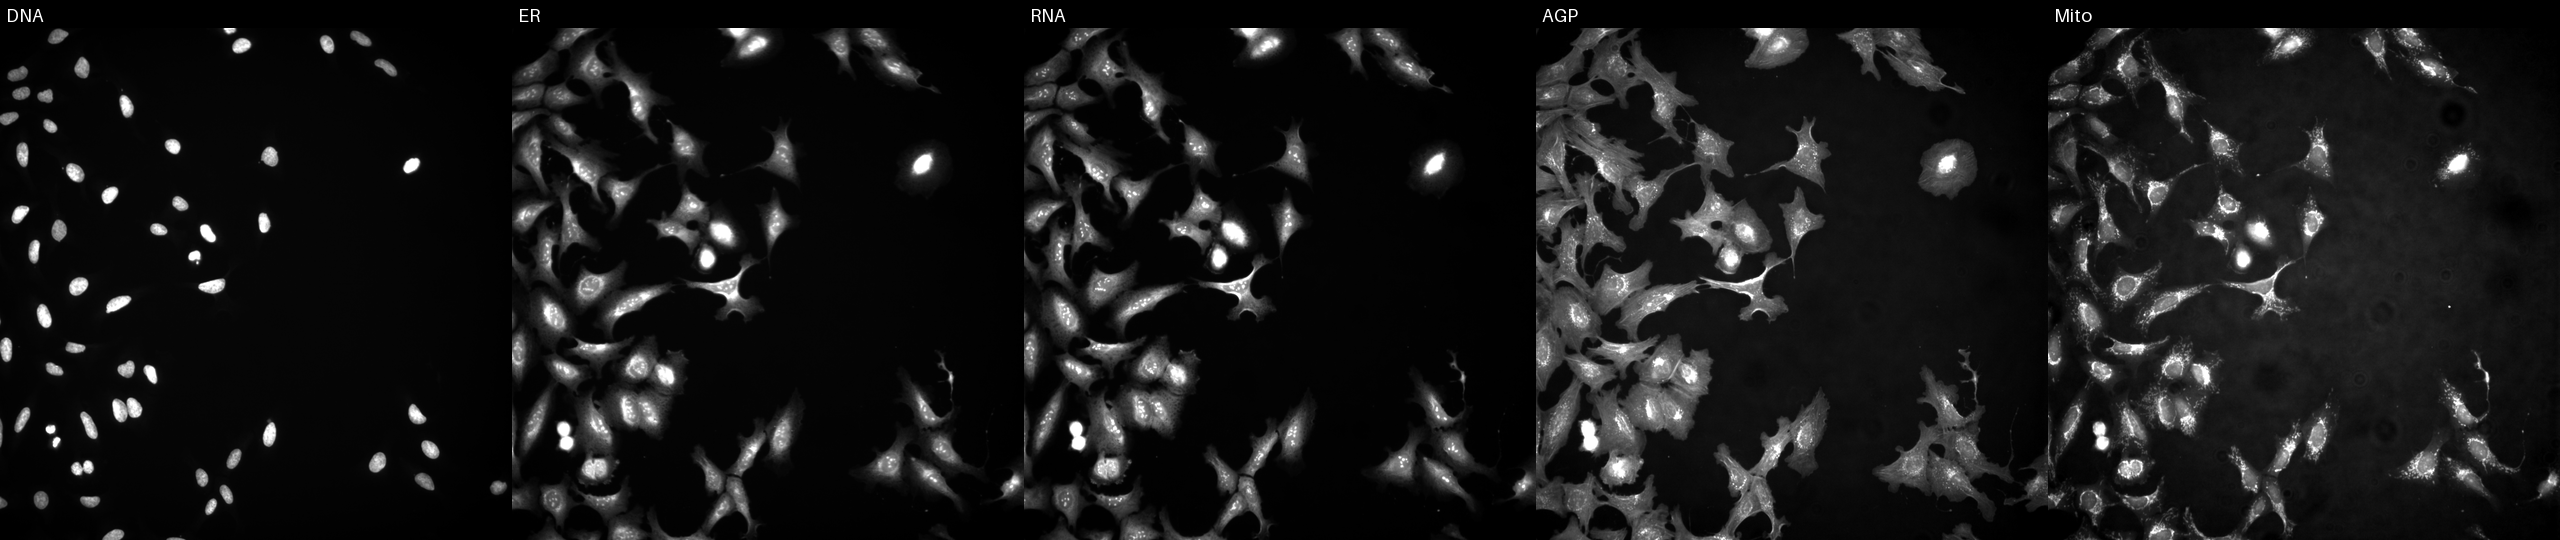
JUMP Cell Painting — ORF plate. U2OS cells with NTPCR overexpressed (ORF). Channels (left→right): DNA (nuclei); ER (endoplasmic reticulum); RNA (nucleoli and cytoplasmic RNA); AGP (actin cytoskeleton, Golgi, and plasma membrane); Mito (mitochondria). Source 4, plate BR00123945, well E11.